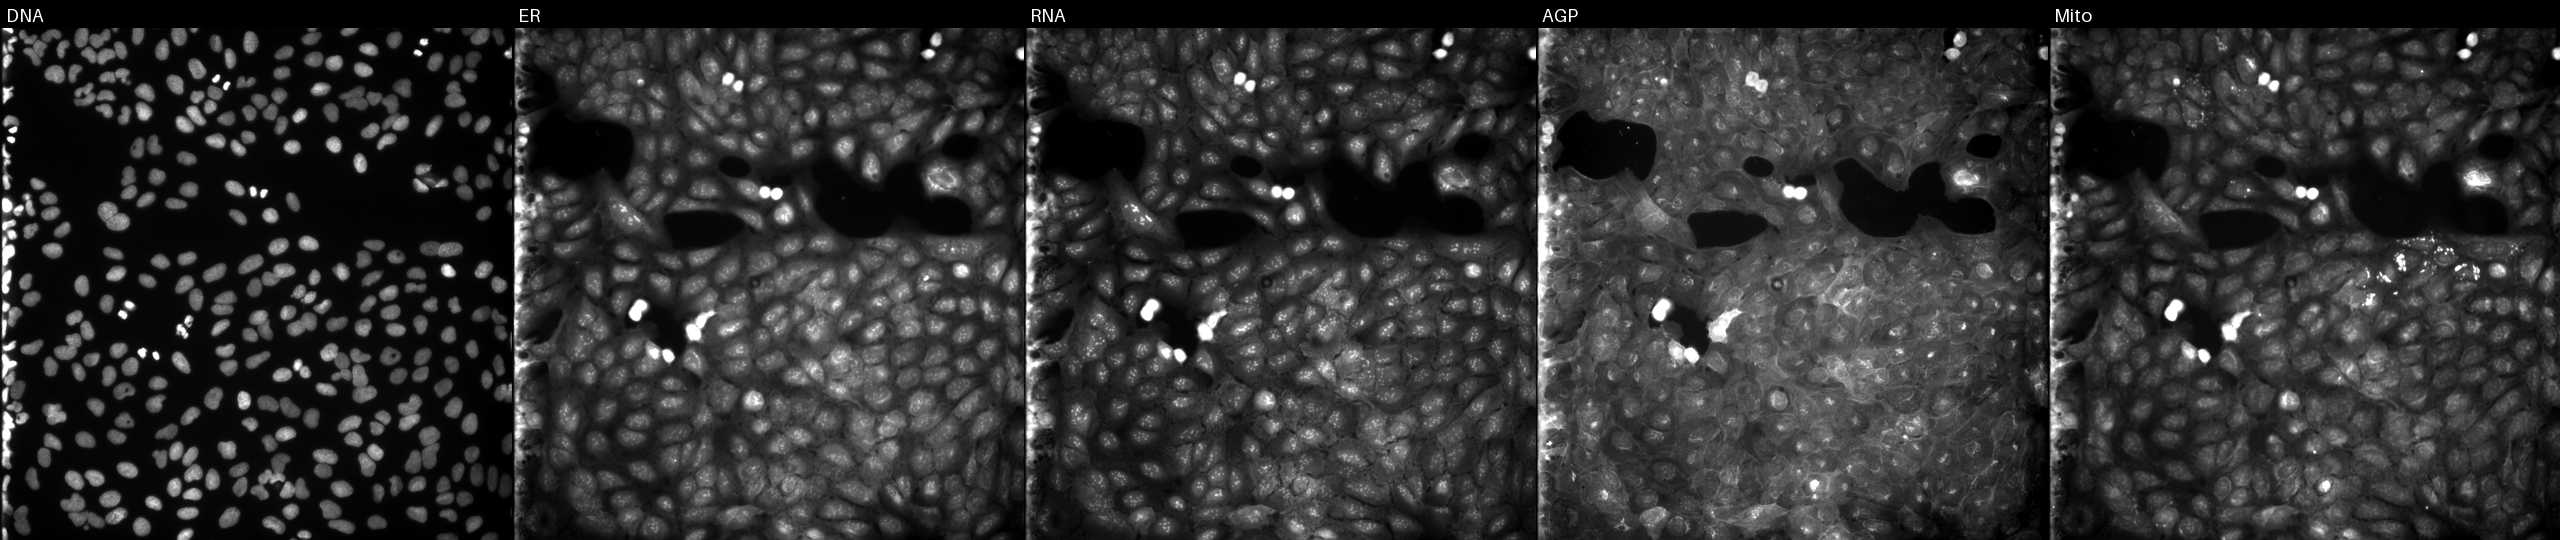
This image strip shows the five Cell Painting channels for a single field of U2OS cells perturbed with a small-molecule compound (InChIKey NJAHJZIAJNUJIC-UHFFFAOYSA-N). From left to right: Hoechst 33342, concanavalin A, SYTO 14, phalloidin and WGA, MitoTracker.